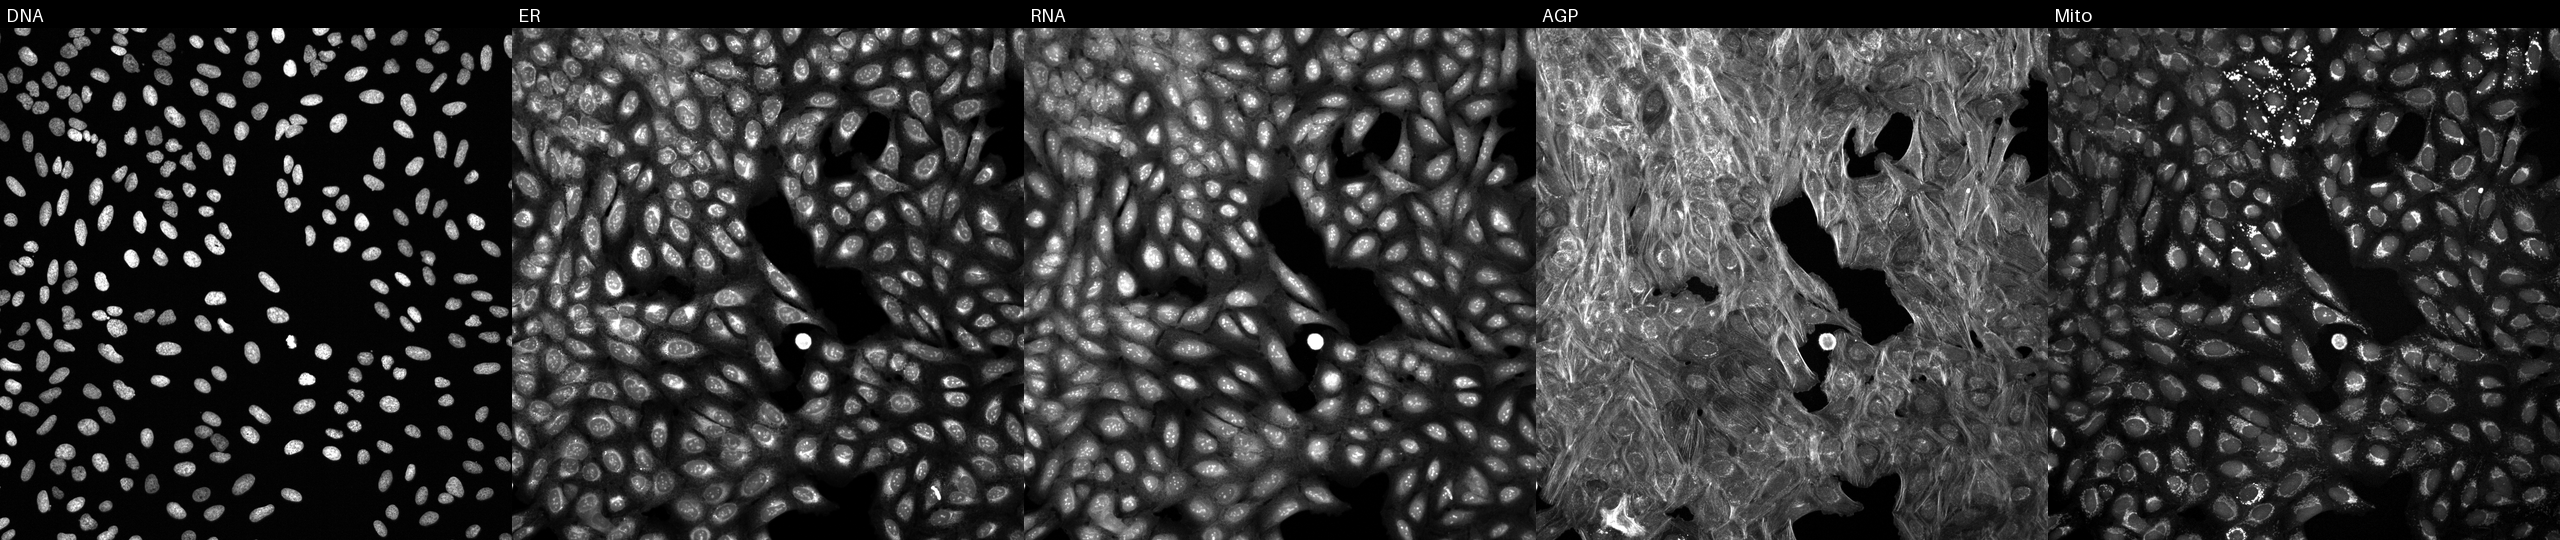
JUMP Cell Painting — COMPOUND plate. U2OS cells treated with a small-molecule compound (InChIKey HJDMKSGBFJPCJH-UHFFFAOYSA-N) (JUMP id JCP2022_030547). Channels (left→right): Hoechst 33342, concanavalin A, SYTO 14, phalloidin and WGA, MitoTracker. Source 6, plate 110000293083, well O20.